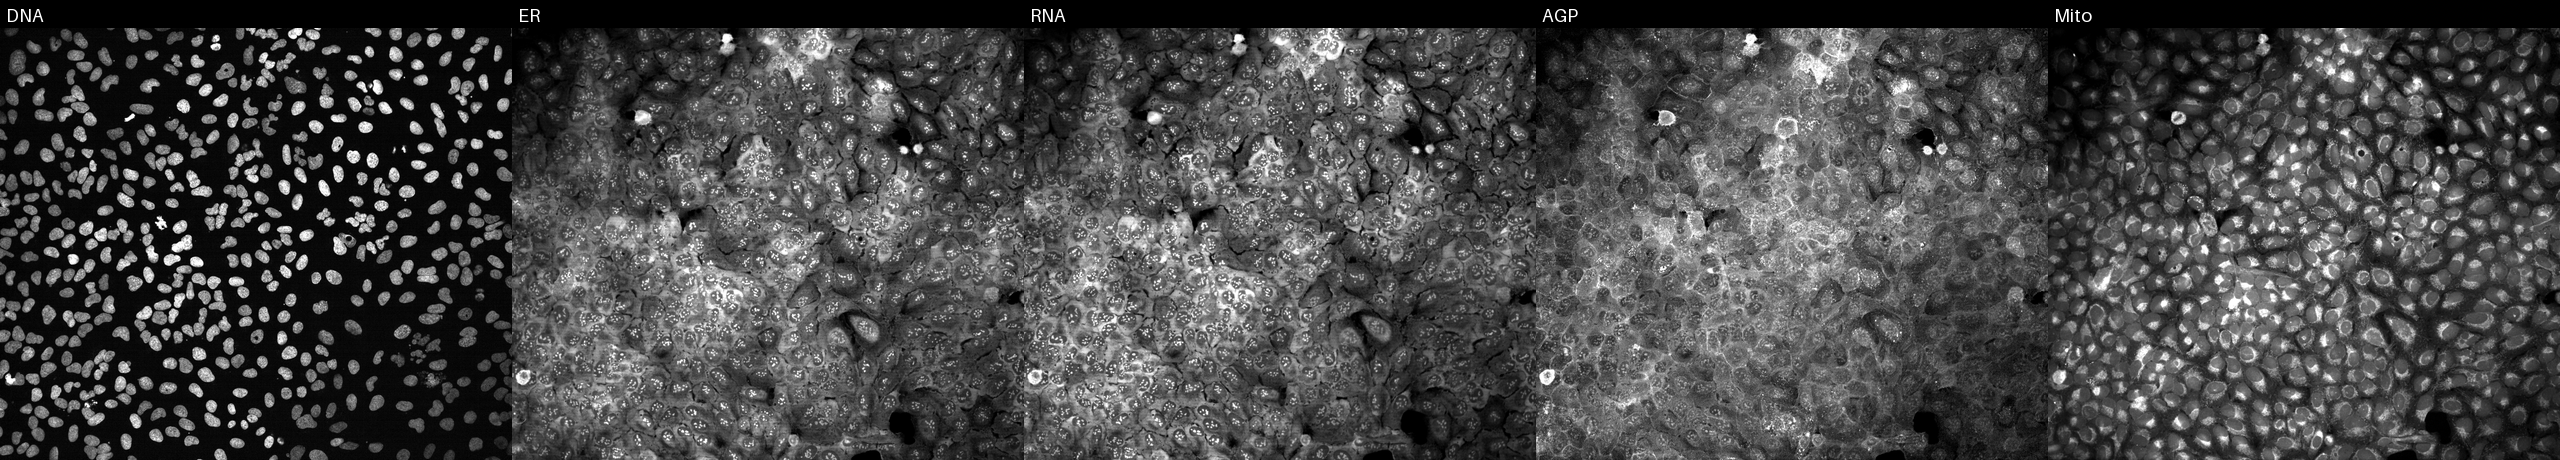
Five-channel Cell Painting image of U2OS cells CRISPR-edited to disrupt ATP1B4 (JUMP id JCP2022_800707). The five panels, left to right, show Hoechst 33342, concanavalin A, SYTO 14, phalloidin and WGA, MitoTracker.